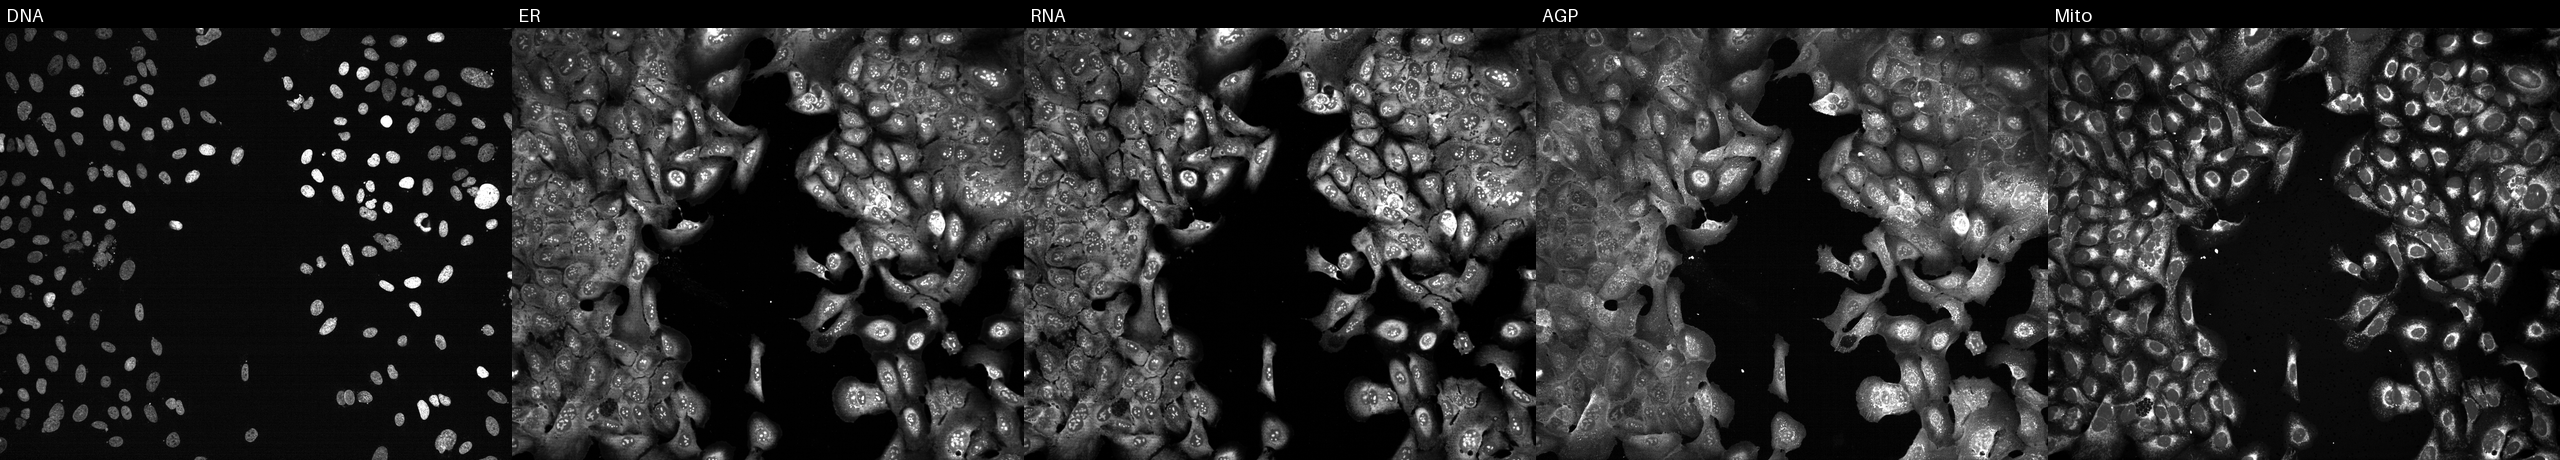
High-content fluorescence microscopy (Cell Painting). Cell line: U2OS. Perturbation: CRISPR-edited to disrupt SEPHS2 (JUMP id JCP2022_806260). From left to right: DNA (nuclei); ER (endoplasmic reticulum); RNA (nucleoli and cytoplasmic RNA); AGP (actin cytoskeleton, Golgi, and plasma membrane); Mito (mitochondria).